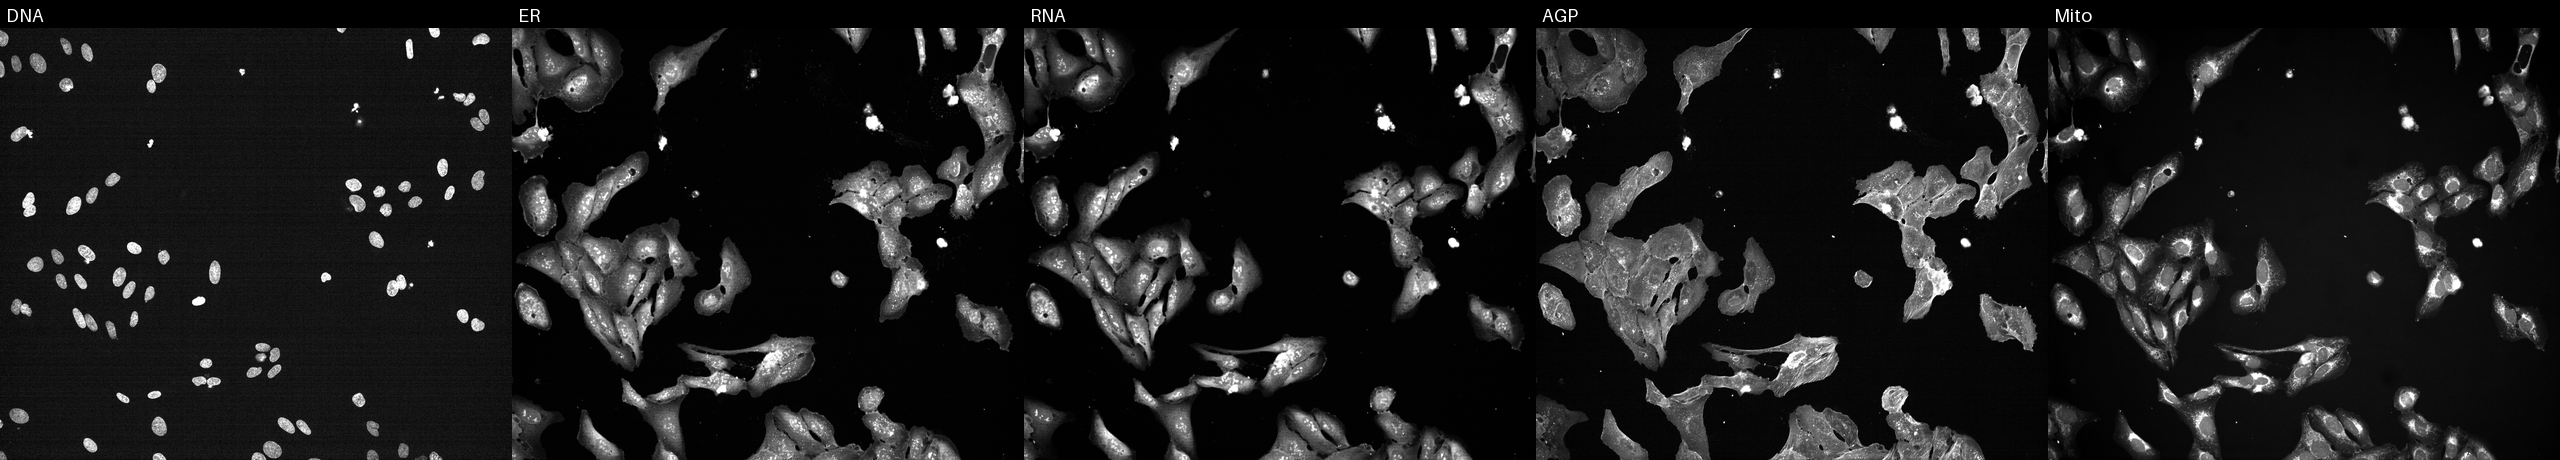
Five-channel Cell Painting image of U2OS cells treated with a small-molecule compound [SMILES: CC(C)CC(=O)N=c1[nH][nH]c2c1CN(C(=O)C1CCN(C)CC1)C2(C)C] (JUMP id JCP2022_032771). Channels (left→right): Hoechst 33342, concanavalin A, SYTO 14, phalloidin and WGA, MitoTracker. Source 7, plate CP3-SC1-25, well D16.